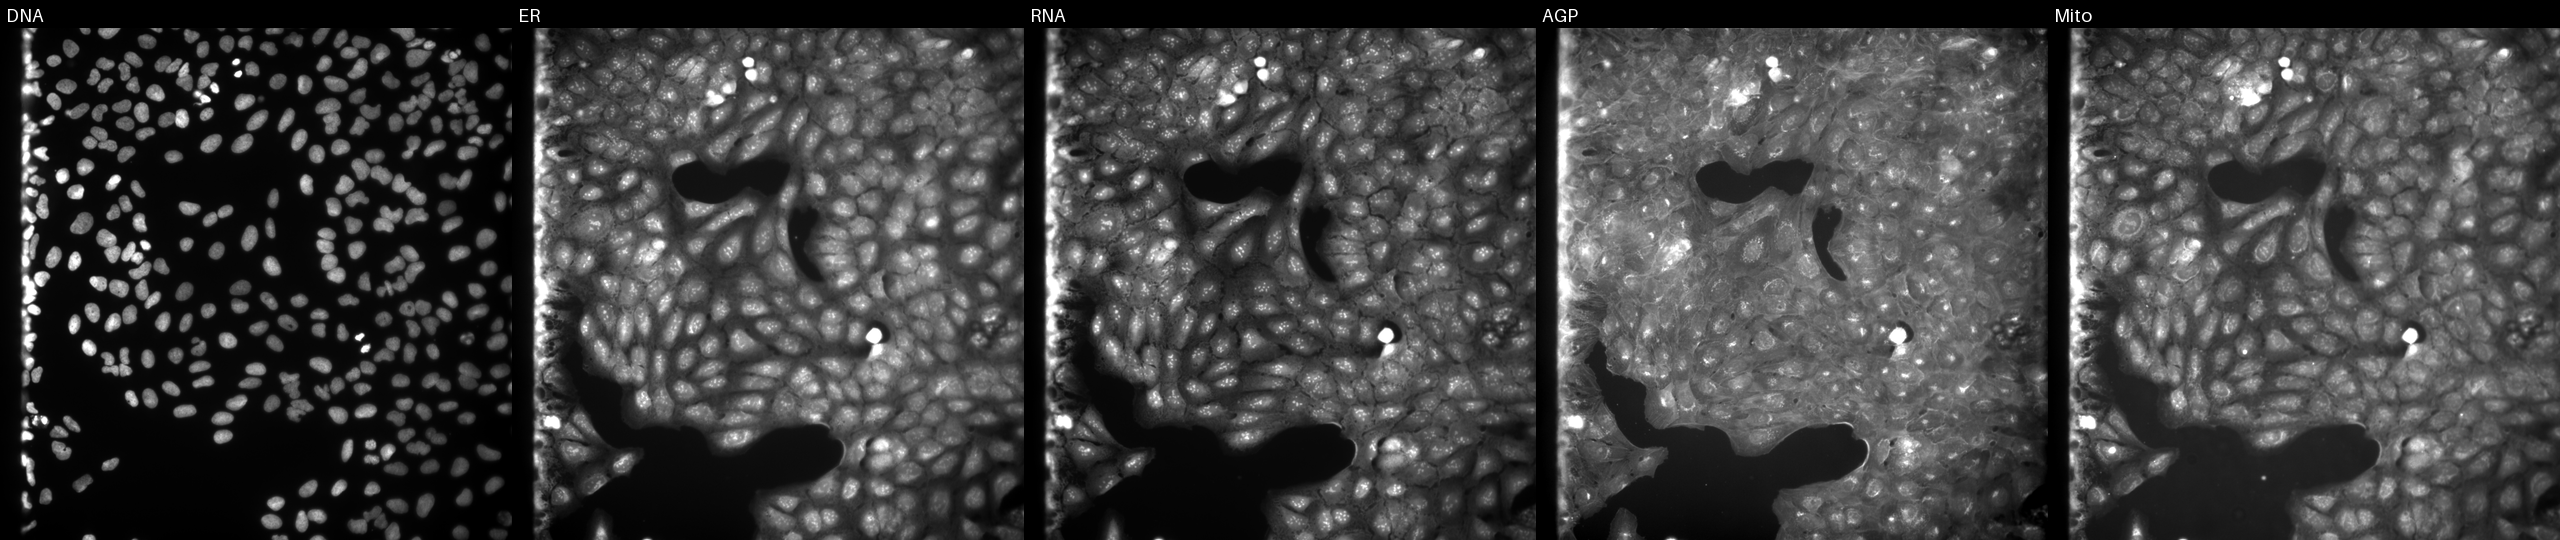
U2OS cells, Cell Painting assay, exposed to a small-molecule compound (InChIKey XFKRJJZWUYEDJE-UHFFFAOYSA-N) (JUMP id JCP2022_103306). From left to right: DNA (nuclei); ER (endoplasmic reticulum); RNA (nucleoli and cytoplasmic RNA); AGP (actin cytoskeleton, Golgi, and plasma membrane); Mito (mitochondria). Each panel is percentile-stretched 16-bit fluorescence.